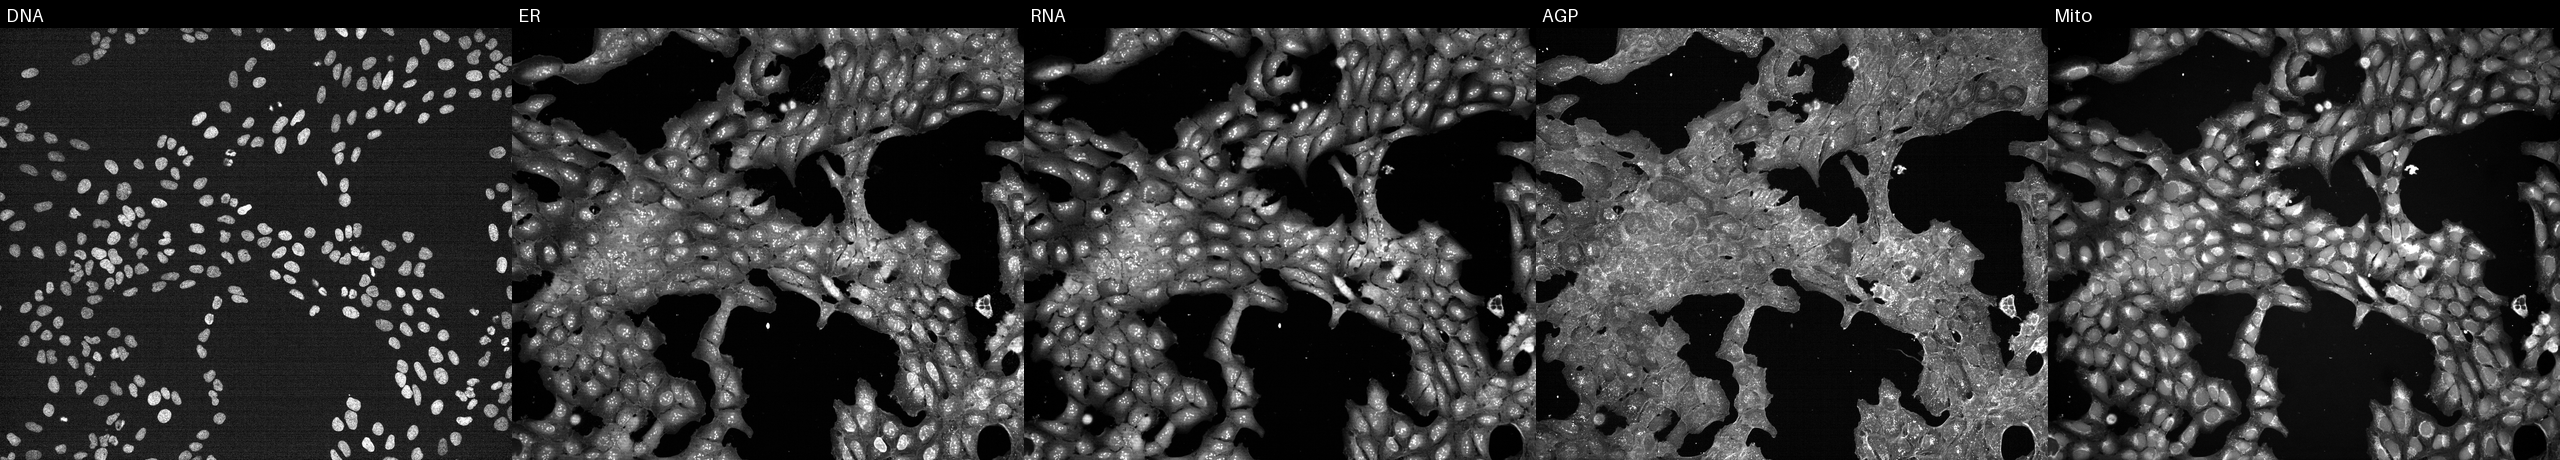
The five panels, left to right, show DNA, ER, RNA, AGP, and Mito. U2OS osteosarcoma cells exposed to a small-molecule compound [SMILES: CCN1C(=CC(C)=O)Sc2ccc(OC)cc21]. Cell Painting assay, JUMP-CP dataset.